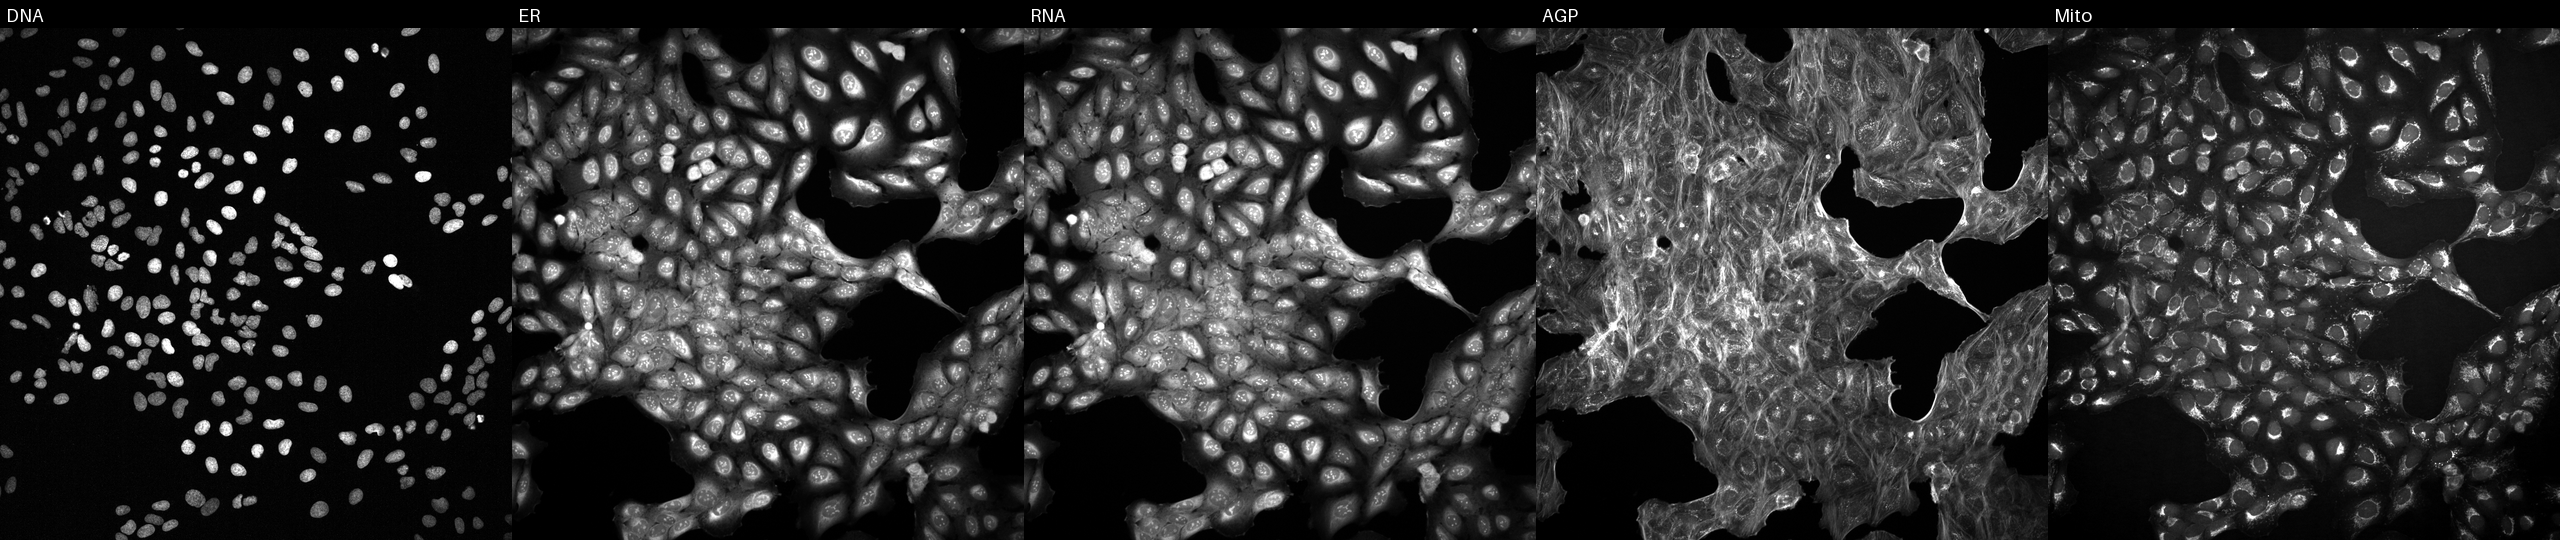
Channels (left→right): DNA (nuclei); ER (endoplasmic reticulum); RNA (nucleoli and cytoplasmic RNA); AGP (actin cytoskeleton, Golgi, and plasma membrane); Mito (mitochondria). U2OS osteosarcoma cells treated with a small-molecule compound (InChIKey UDUSOMRJOPCWHT-UHFFFAOYSA-N) (JUMP id JCP2022_088560). Cell Painting assay, JUMP-CP dataset.